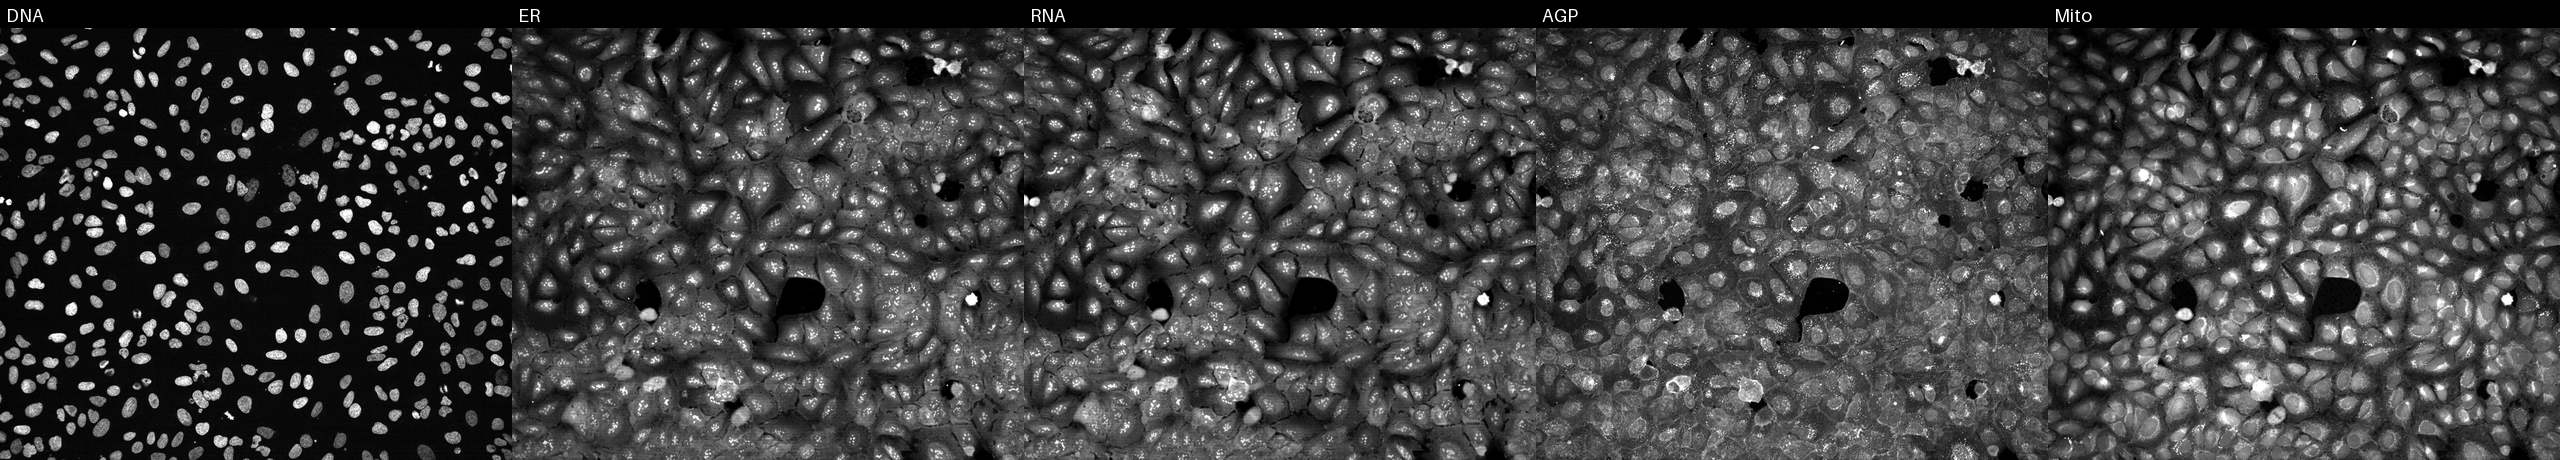
U2OS cells, Cell Painting assay, with ARHGAP5 knocked out by CRISPR (JUMP id JCP2022_800563). Channels (left→right): DNA (nuclei); ER (endoplasmic reticulum); RNA (nucleoli and cytoplasmic RNA); AGP (actin cytoskeleton, Golgi, and plasma membrane); Mito (mitochondria). Each panel is percentile-stretched 16-bit fluorescence.